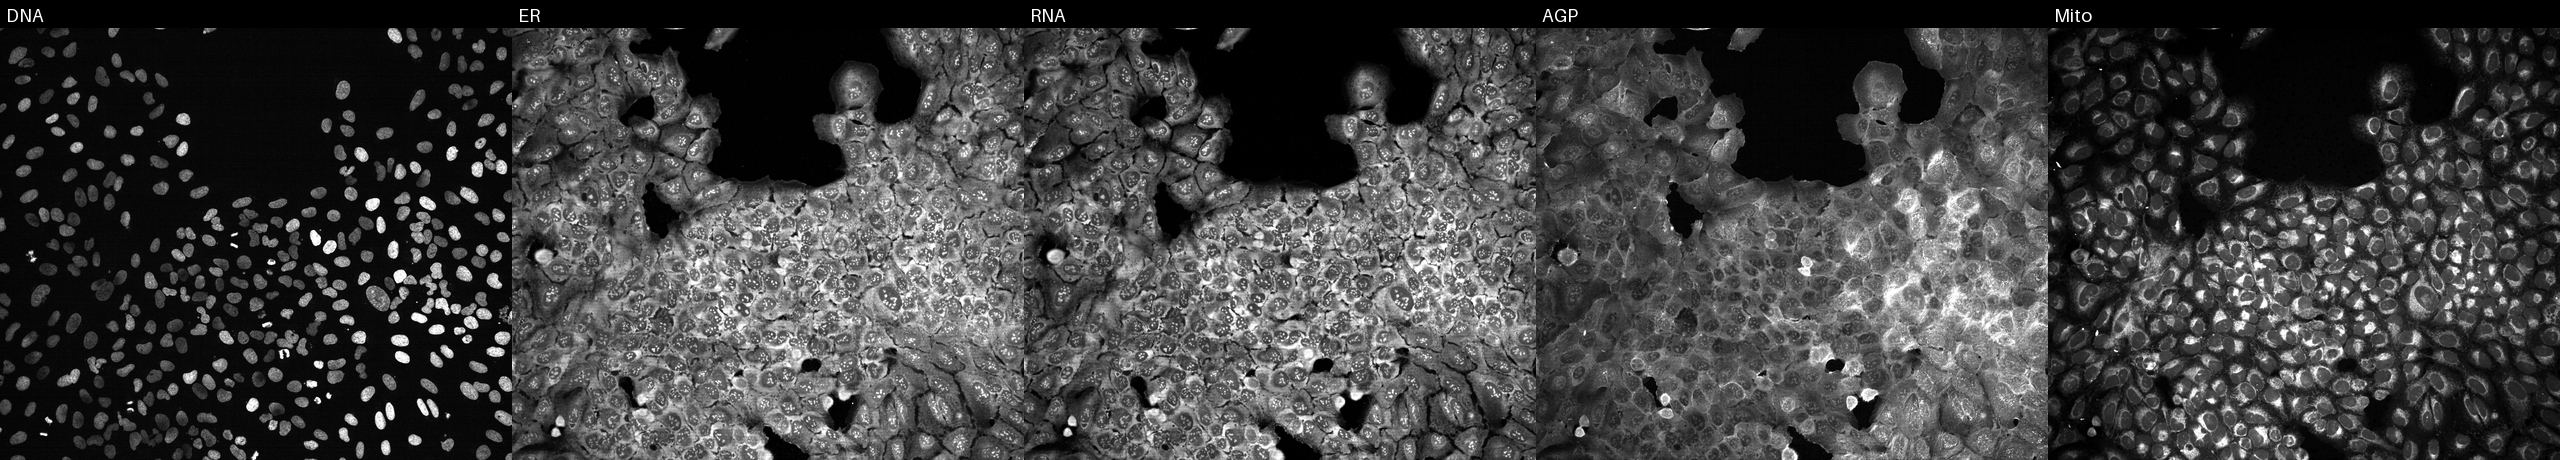
Five-channel Cell Painting image of U2OS cells CRISPR-edited to disrupt SEPT1. From left to right: DNA, ER, RNA, AGP, and Mito.